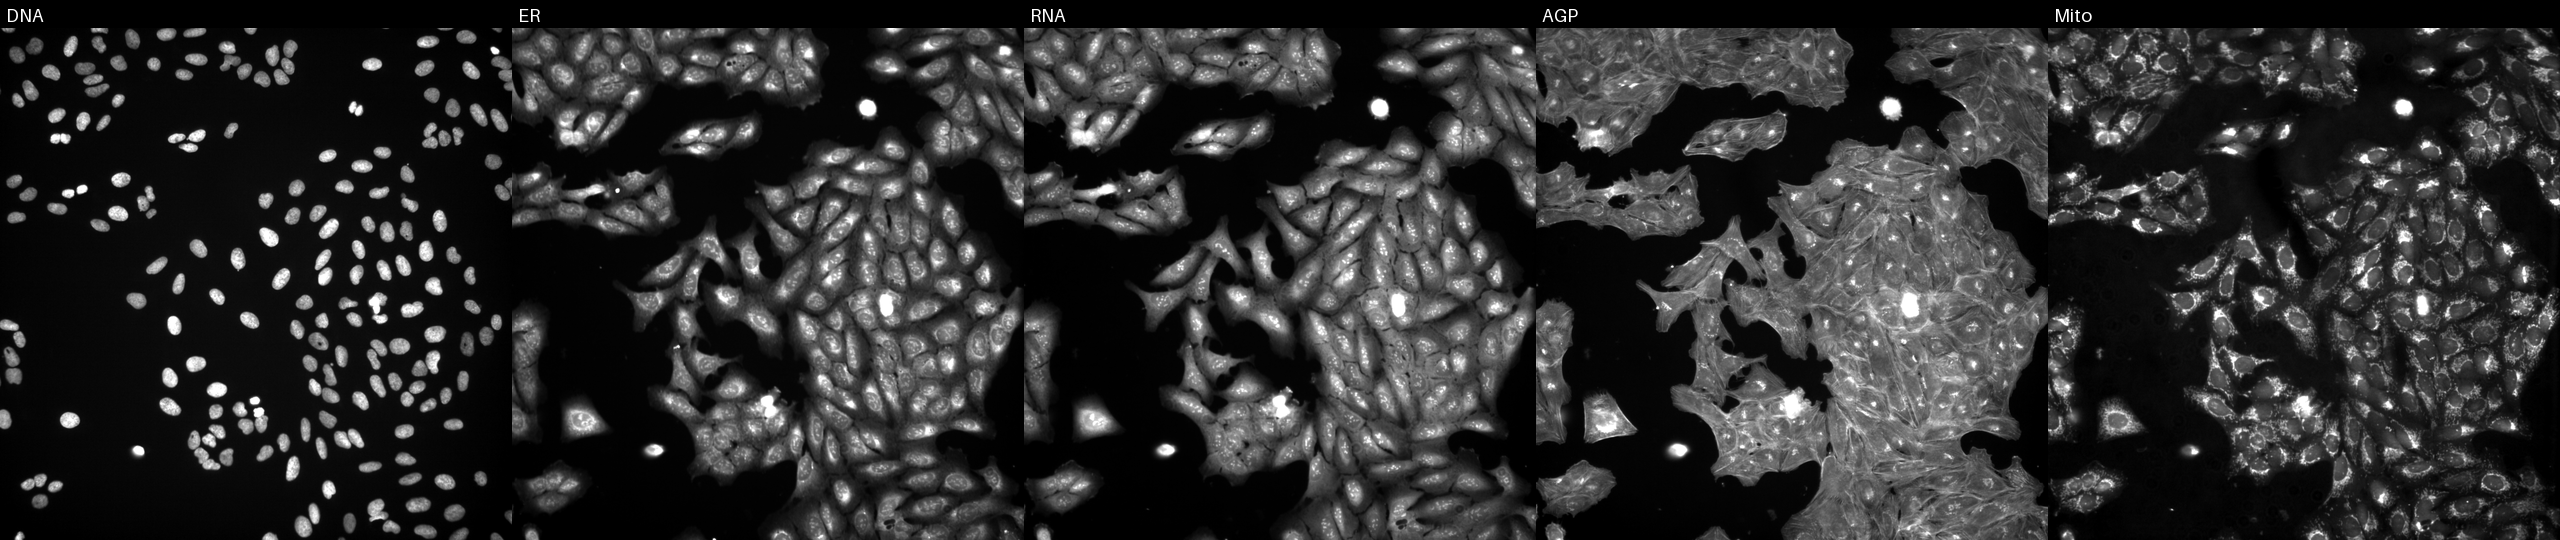
This image strip shows the five Cell Painting channels for a single field of U2OS cells perturbed with a small-molecule compound. Channels (left→right): DNA (nuclei); ER (endoplasmic reticulum); RNA (nucleoli and cytoplasmic RNA); AGP (actin cytoskeleton, Golgi, and plasma membrane); Mito (mitochondria).